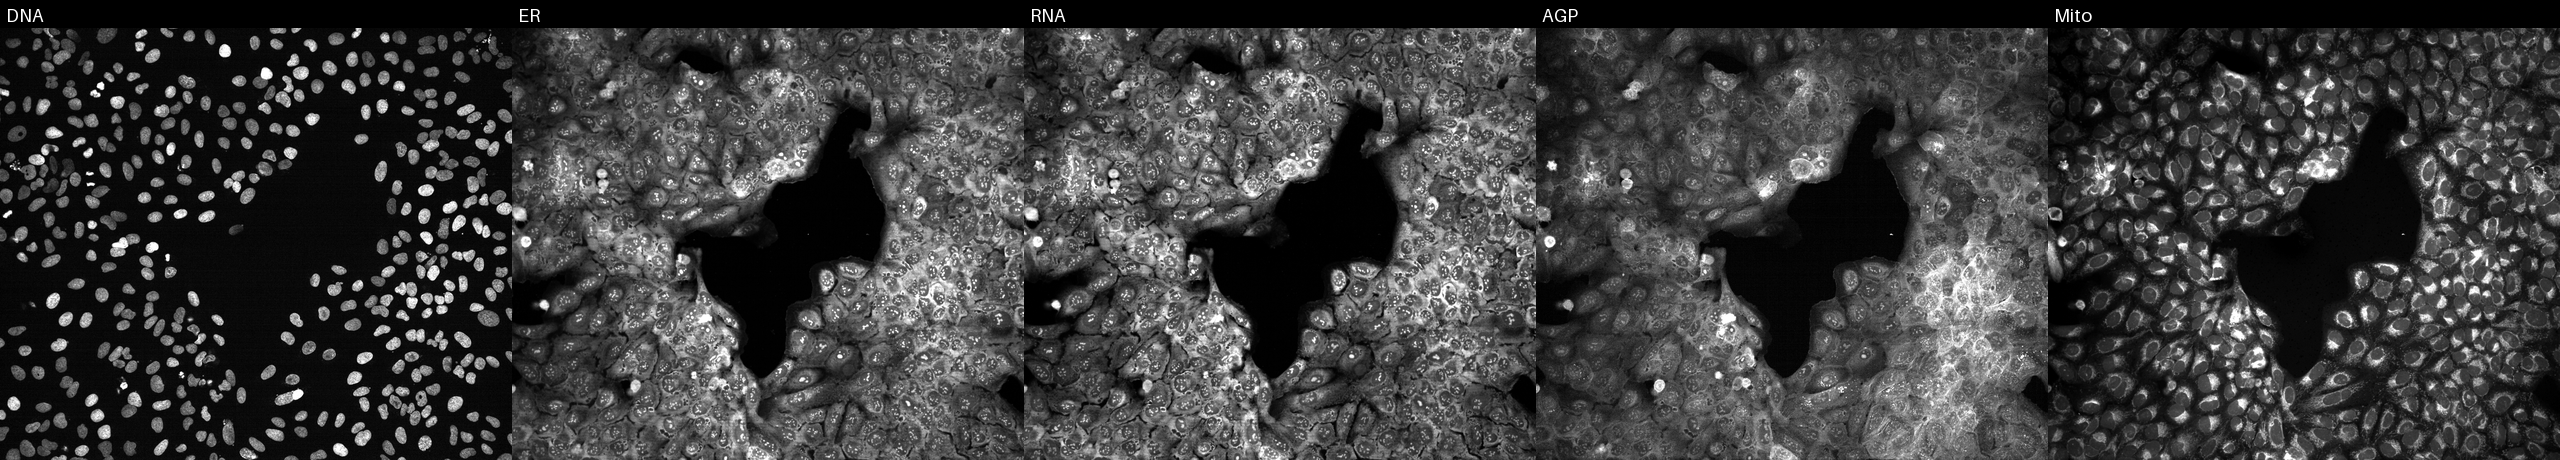
U2OS cells, Cell Painting assay, CRISPR-edited to disrupt IL13RA2. Panels show, left to right, DNA, ER, RNA, AGP, and Mito. Each panel is percentile-stretched 16-bit fluorescence.